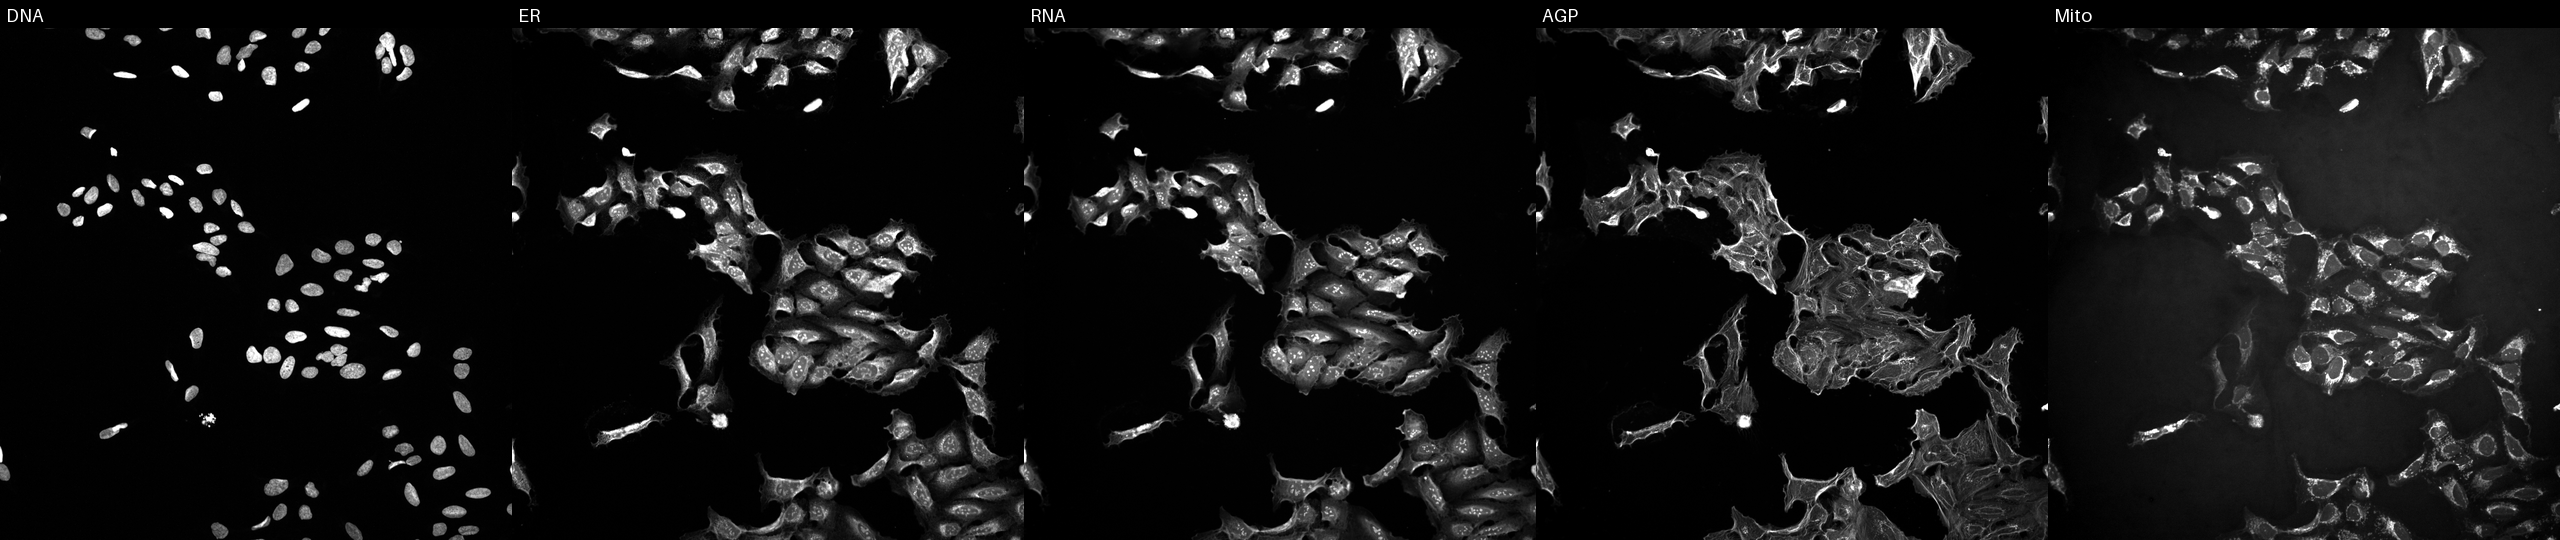
JUMP Cell Painting — TARGET2 plate. U2OS cells exposed to a small-molecule compound (InChIKey BYBLEWFAAKGYCD-UHFFFAOYSA-N) (JUMP id JCP2022_009419). The five panels, left to right, show DNA (nuclei); ER (endoplasmic reticulum); RNA (nucleoli and cytoplasmic RNA); AGP (actin cytoskeleton, Golgi, and plasma membrane); Mito (mitochondria).